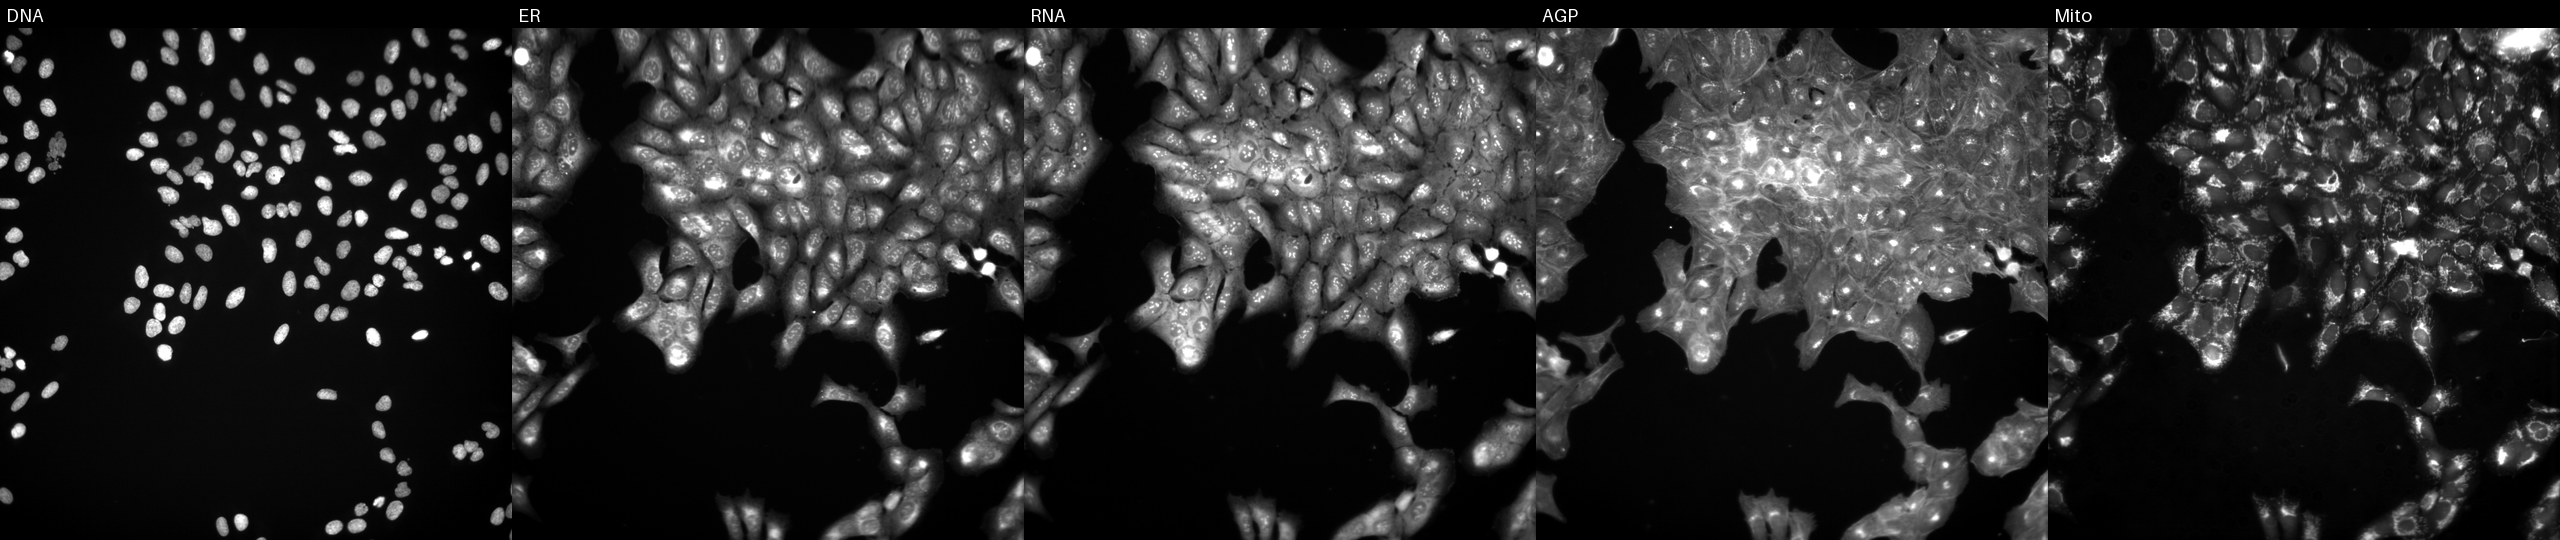
High-content fluorescence microscopy (Cell Painting). Cell line: U2OS. Perturbation: untreated (empty-well control) (JUMP id JCP2022_999999). From left to right: Hoechst 33342, concanavalin A, SYTO 14, phalloidin and WGA, MitoTracker.